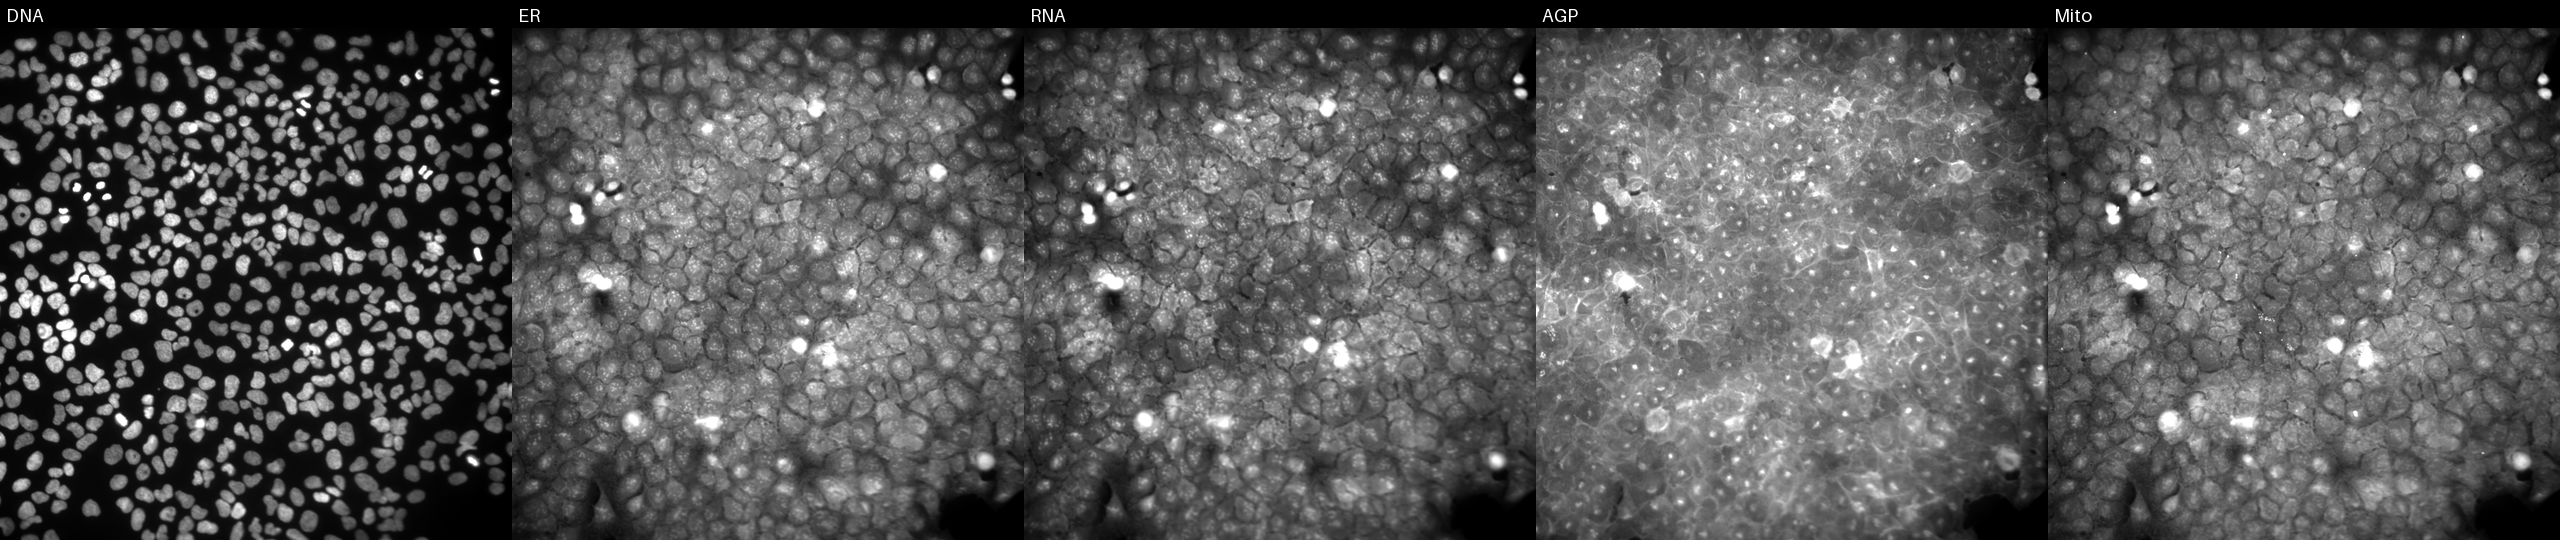
Five-channel Cell Painting image of U2OS cells exposed to a small-molecule compound (InChIKey ISZRKOJOHOJKNC-UHFFFAOYSA-N) (JUMP id JCP2022_037224). From left to right: DNA, ER, RNA, AGP, and Mito. Source 9, plate GR00003382, well AC29.